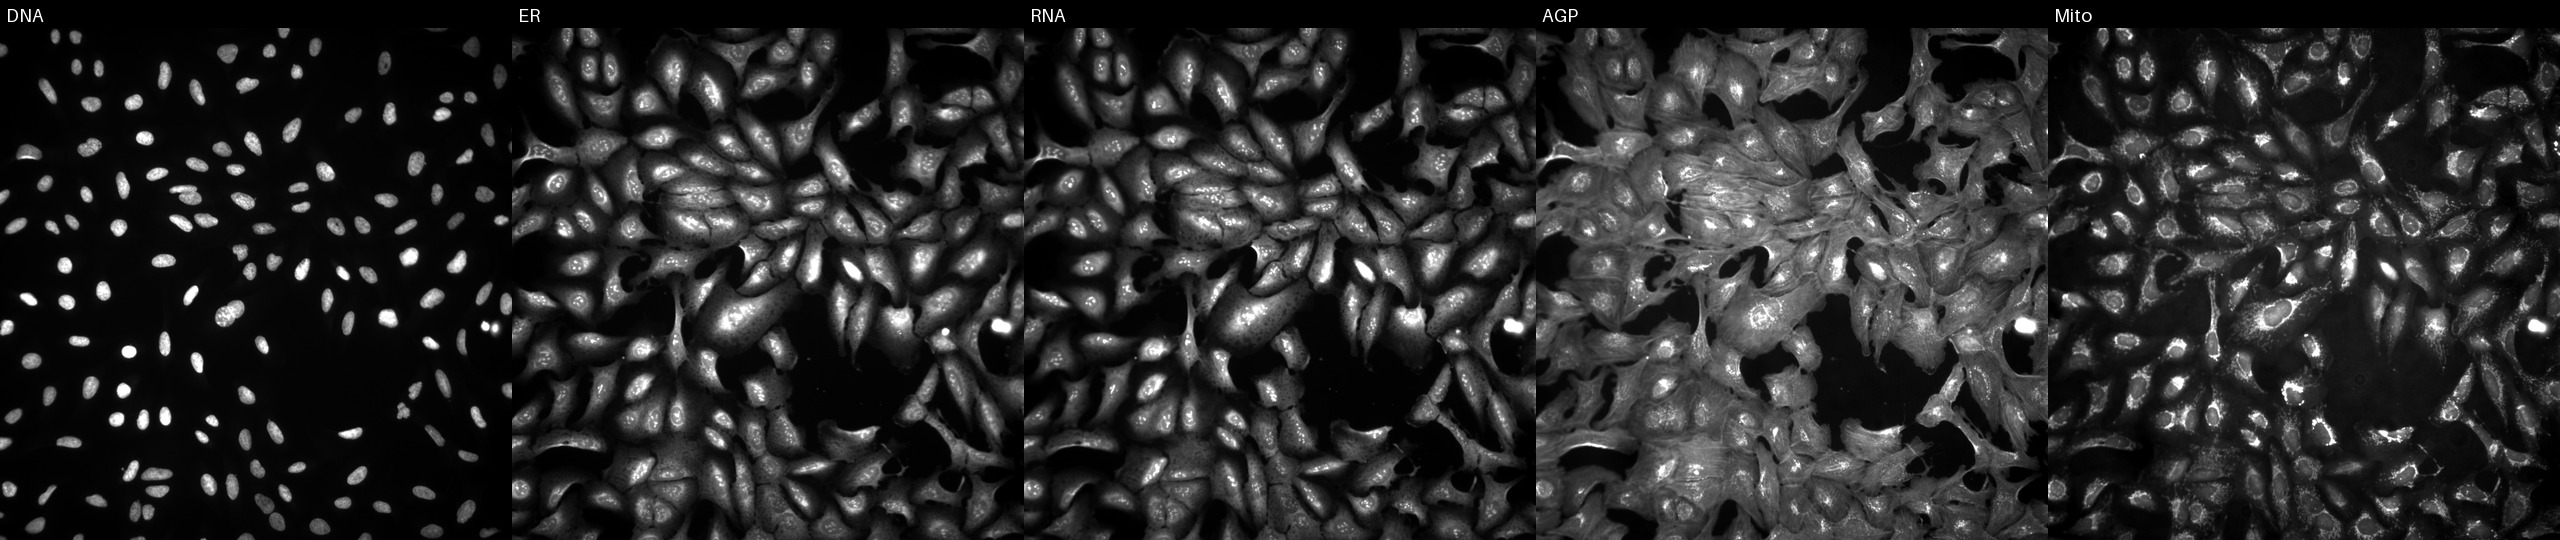
Five-channel Cell Painting image of U2OS cells with ZNHIT1 overexpressed (ORF). From left to right: DNA (nuclei); ER (endoplasmic reticulum); RNA (nucleoli and cytoplasmic RNA); AGP (actin cytoskeleton, Golgi, and plasma membrane); Mito (mitochondria).